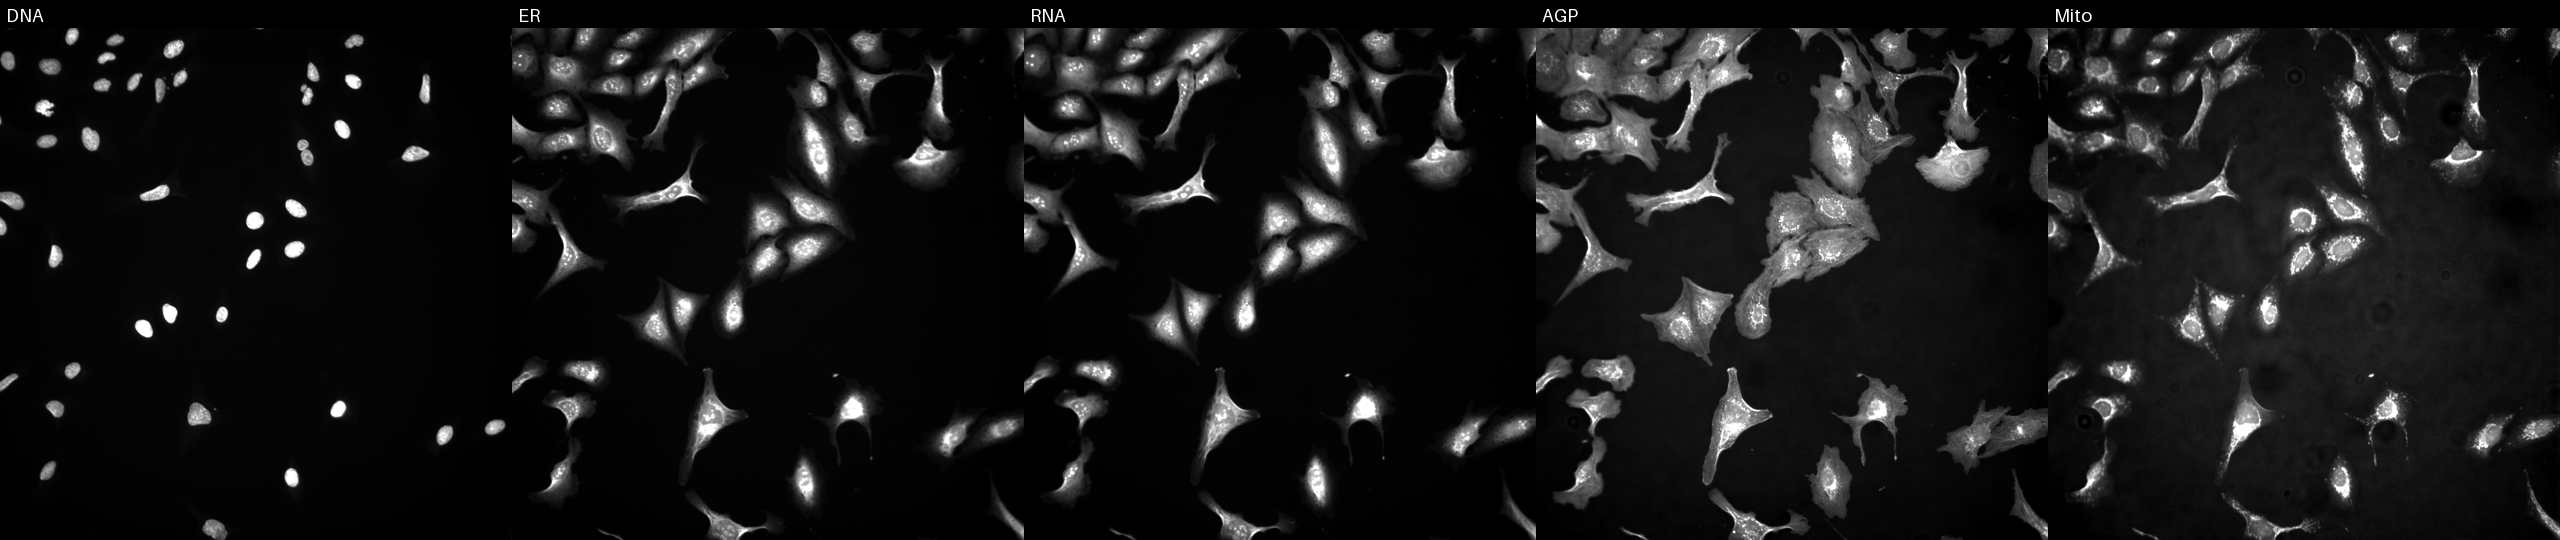
JUMP Cell Painting — ORF plate. U2OS cells overexpressing PGK2 via ORF transduction. The five panels, left to right, show Hoechst 33342, concanavalin A, SYTO 14, phalloidin and WGA, MitoTracker. Source 4, plate BR00123945, well M21.